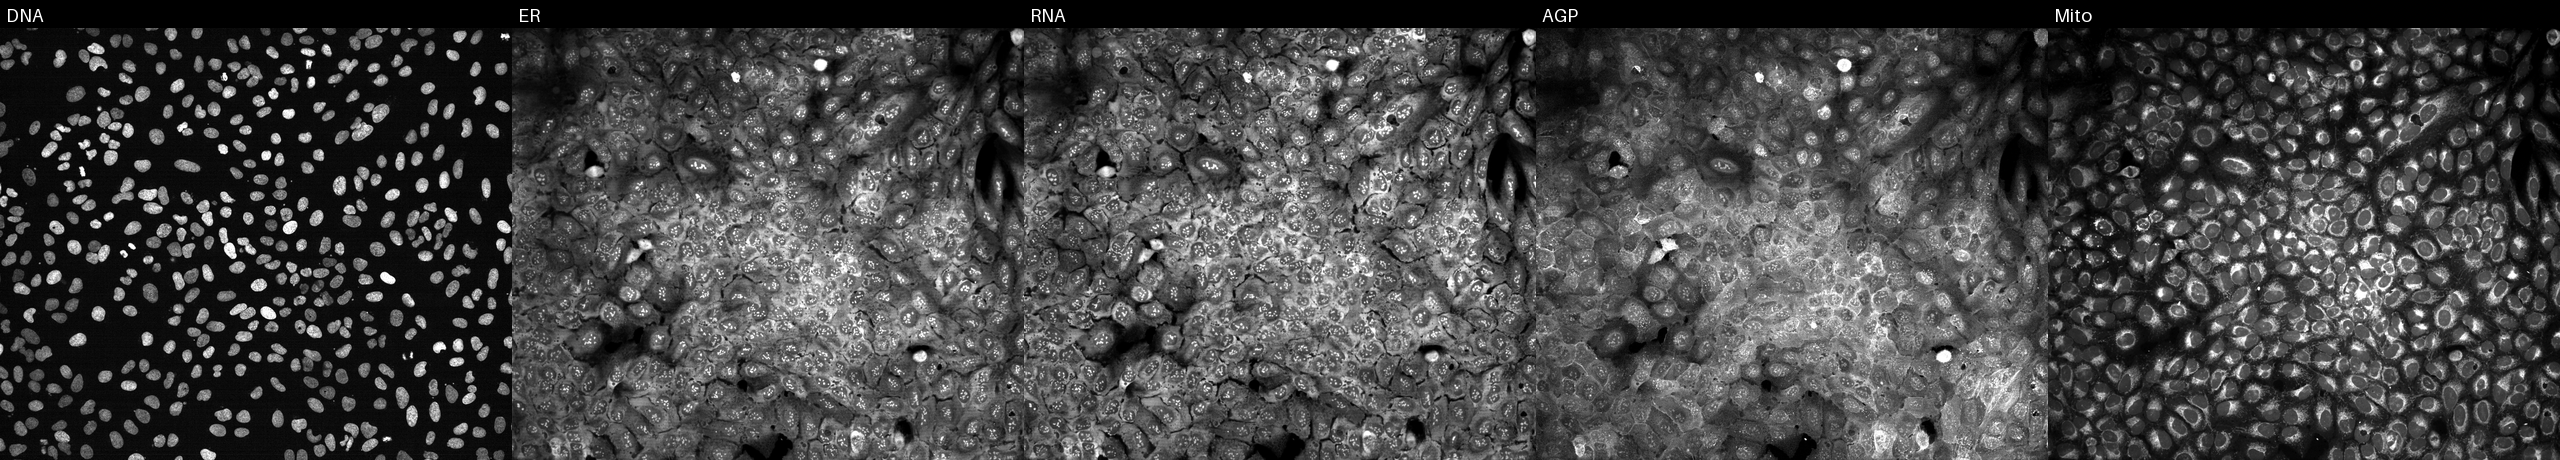
U2OS cells, Cell Painting assay, with IL17RB knocked out by CRISPR (JUMP id JCP2022_803372). The five panels, left to right, show DNA, ER, RNA, AGP, and Mito. Each panel is percentile-stretched 16-bit fluorescence.